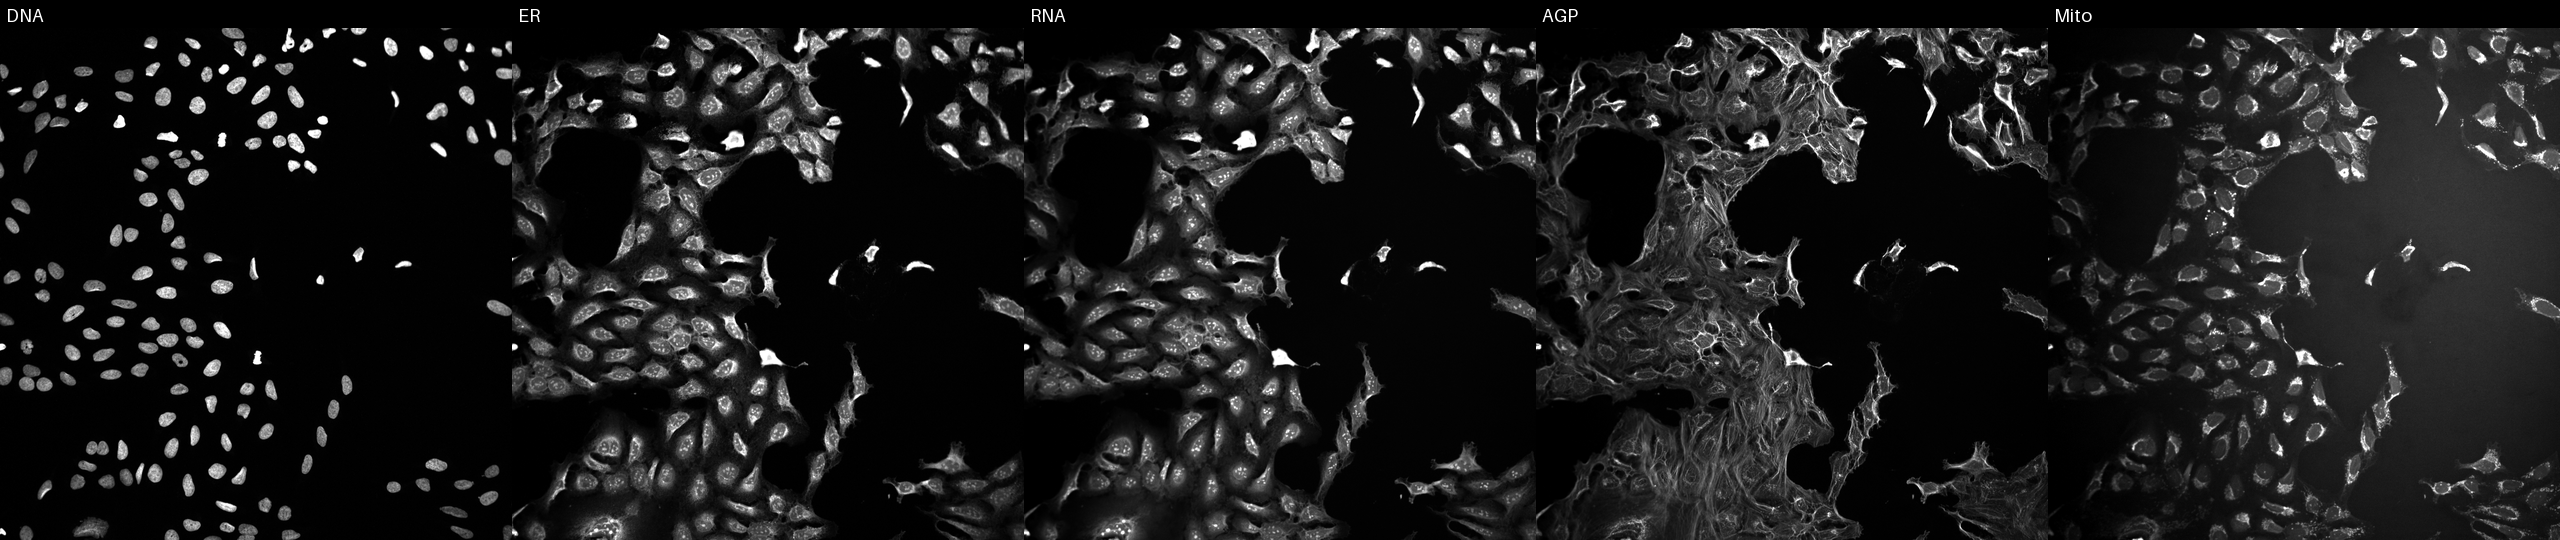
U2OS cells, Cell Painting assay, perturbed with a small-molecule compound (InChIKey HFNKQEVNSGCOJV-UHFFFAOYSA-N) (JUMP id JCP2022_029868). Panels show, left to right, Hoechst 33342, concanavalin A, SYTO 14, phalloidin and WGA, MitoTracker. Each panel is percentile-stretched 16-bit fluorescence. Source 10, plate Dest210727-153003, well J22.